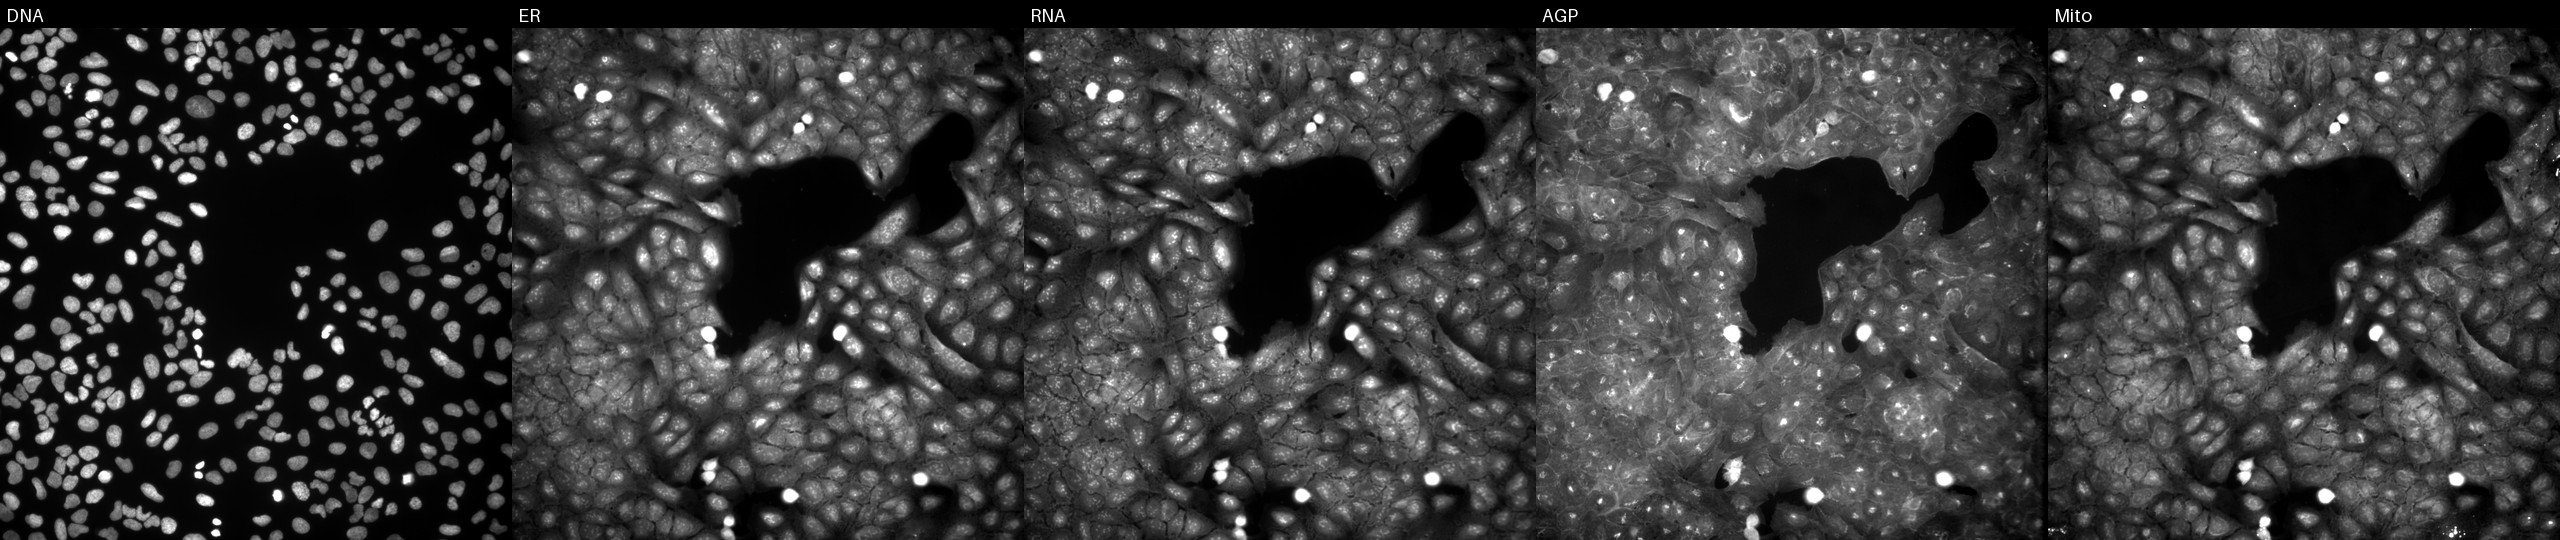
Five-channel Cell Painting image of U2OS cells treated with a small-molecule compound (InChIKey SRCLAYCPVSNXCU-UHFFFAOYSA-N) [SMILES: CCOC(=O)c1c(C)n(CC)c2c1cc(O)c1ccccc12] (JUMP id JCP2022_085096). Channels (left→right): DNA, ER, RNA, AGP, and Mito.